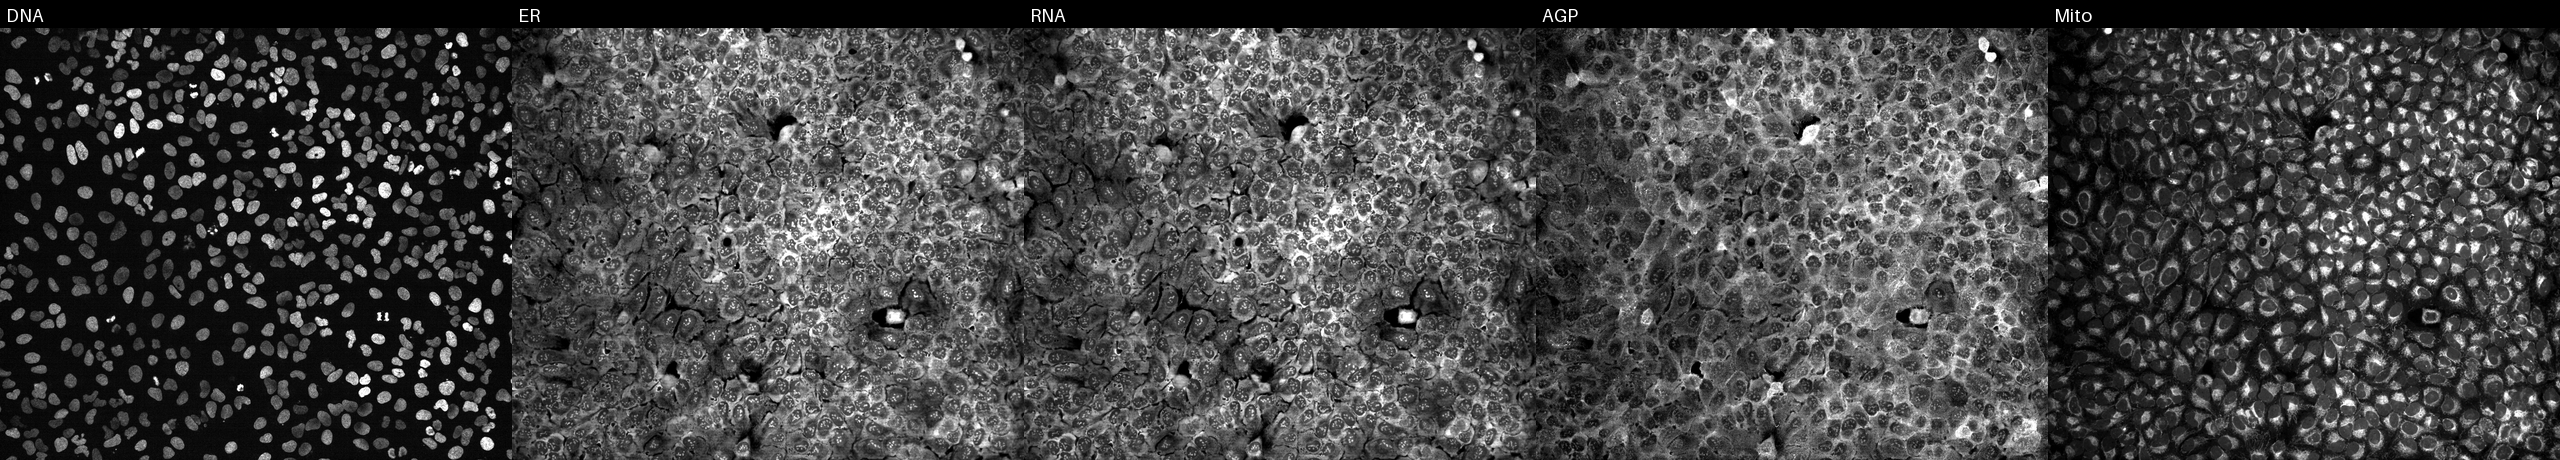
Five-channel Cell Painting image of U2OS cells CRISPR-edited to disrupt MTRF1 (JUMP id JCP2022_804330). From left to right: DNA, ER, RNA, AGP, and Mito. Source 13, plate CP-CC9-R3-01, well F07.